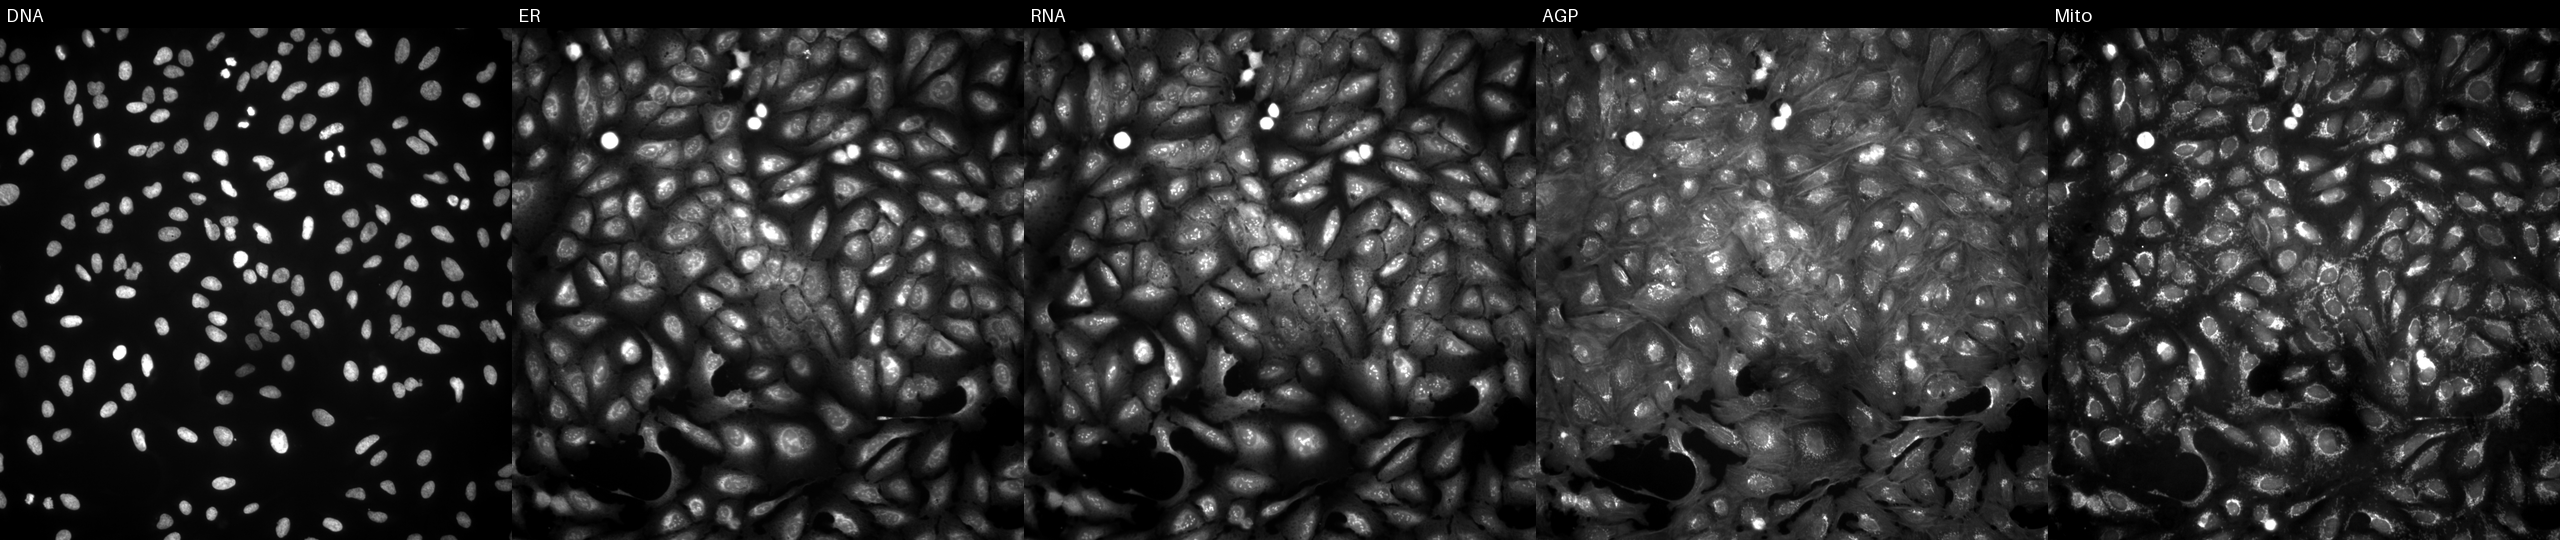
JUMP Cell Painting — ORF plate. U2OS cells transduced with an ORF construct for DGKG. Panels show, left to right, DNA (nuclei); ER (endoplasmic reticulum); RNA (nucleoli and cytoplasmic RNA); AGP (actin cytoskeleton, Golgi, and plasma membrane); Mito (mitochondria).